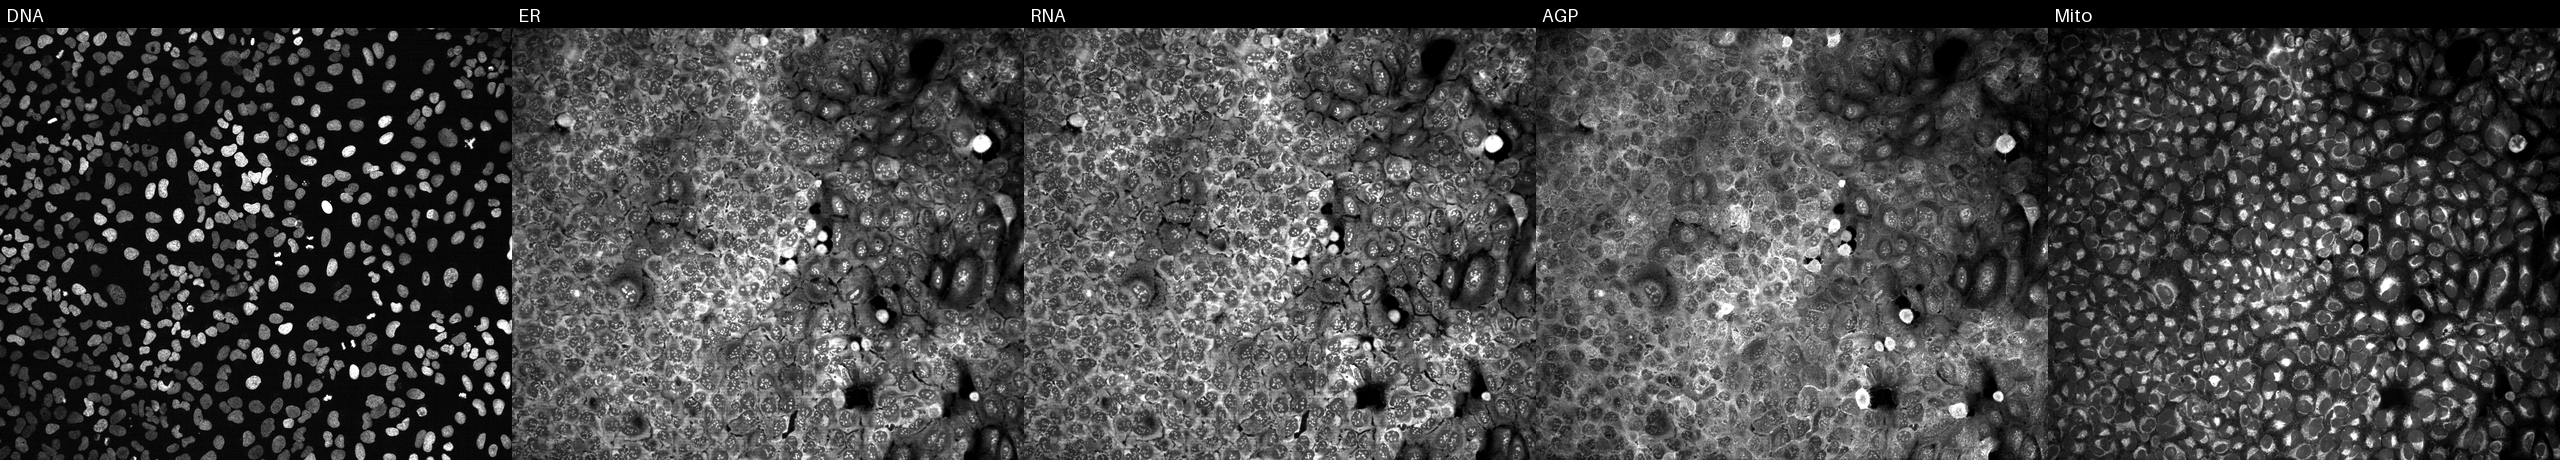
This image strip shows the five Cell Painting channels for a single field of U2OS cells with a non-targeting CRISPR guide (negative control). Panels show, left to right, Hoechst 33342, concanavalin A, SYTO 14, phalloidin and WGA, MitoTracker.